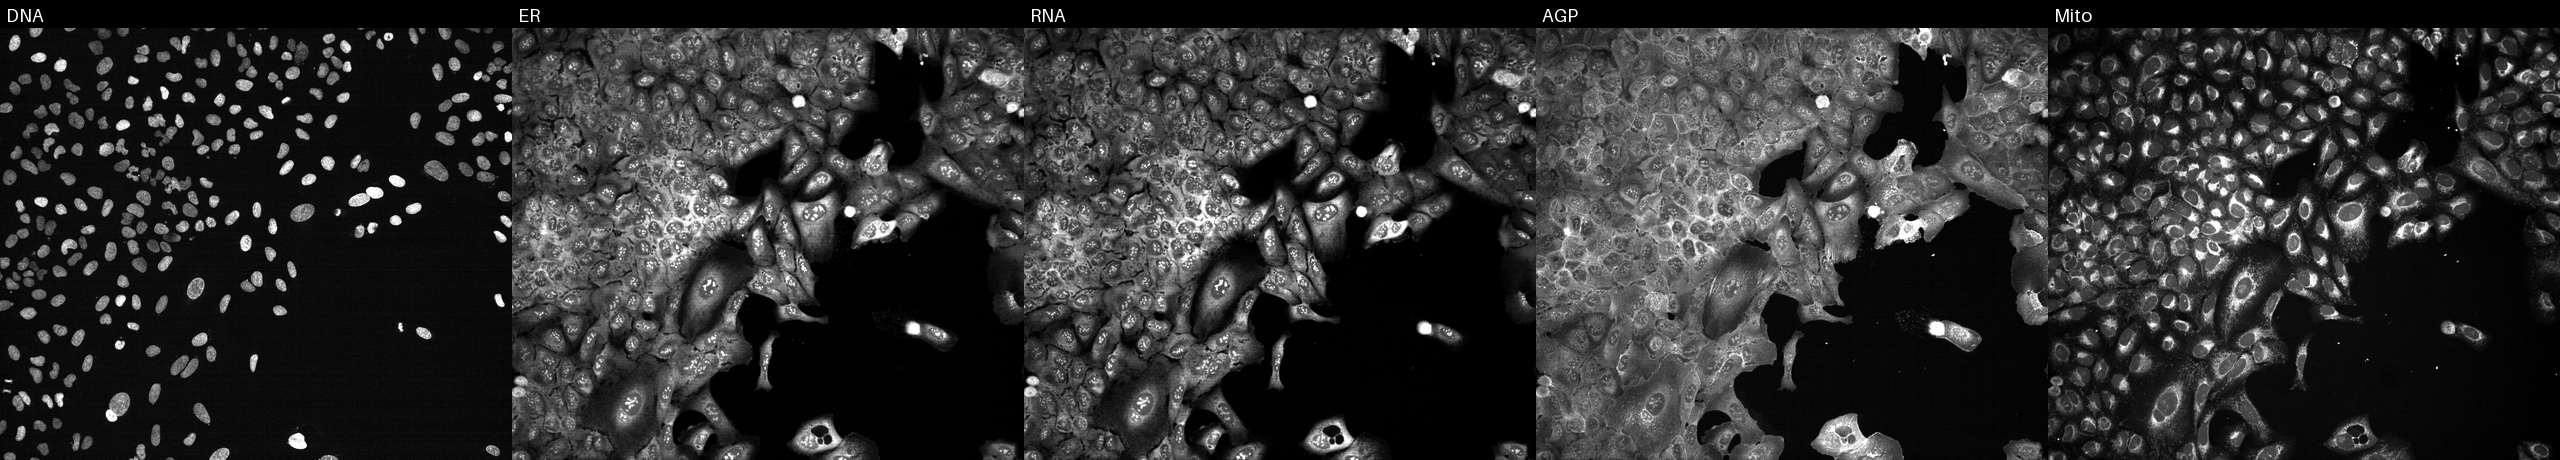
JUMP Cell Painting — CRISPR plate. U2OS cells CRISPR-edited to disrupt CRY2. From left to right: Hoechst 33342, concanavalin A, SYTO 14, phalloidin and WGA, MitoTracker. Source 13, plate CP-CC9-R3-02, well A10.